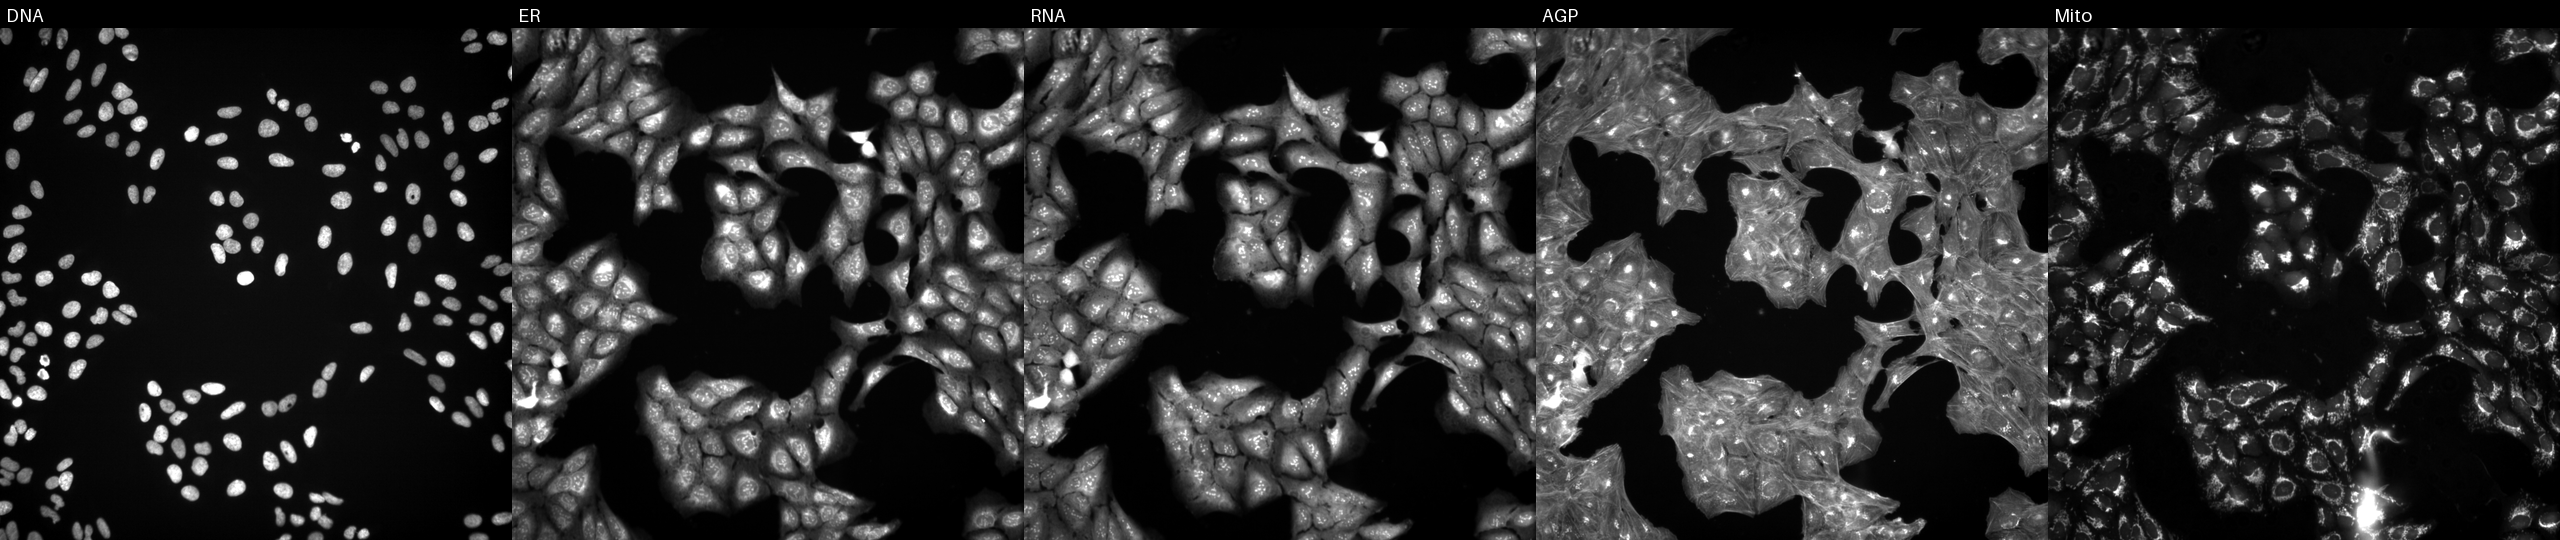
High-content fluorescence microscopy (Cell Painting). Cell line: U2OS. Perturbation: exposed to a small-molecule compound (InChIKey BCZUAADEACICHN-UHFFFAOYSA-N) (JUMP id JCP2022_005529). Panels show, left to right, DNA (nuclei); ER (endoplasmic reticulum); RNA (nucleoli and cytoplasmic RNA); AGP (actin cytoskeleton, Golgi, and plasma membrane); Mito (mitochondria). Source 3, plate JCPQC051, well D12.